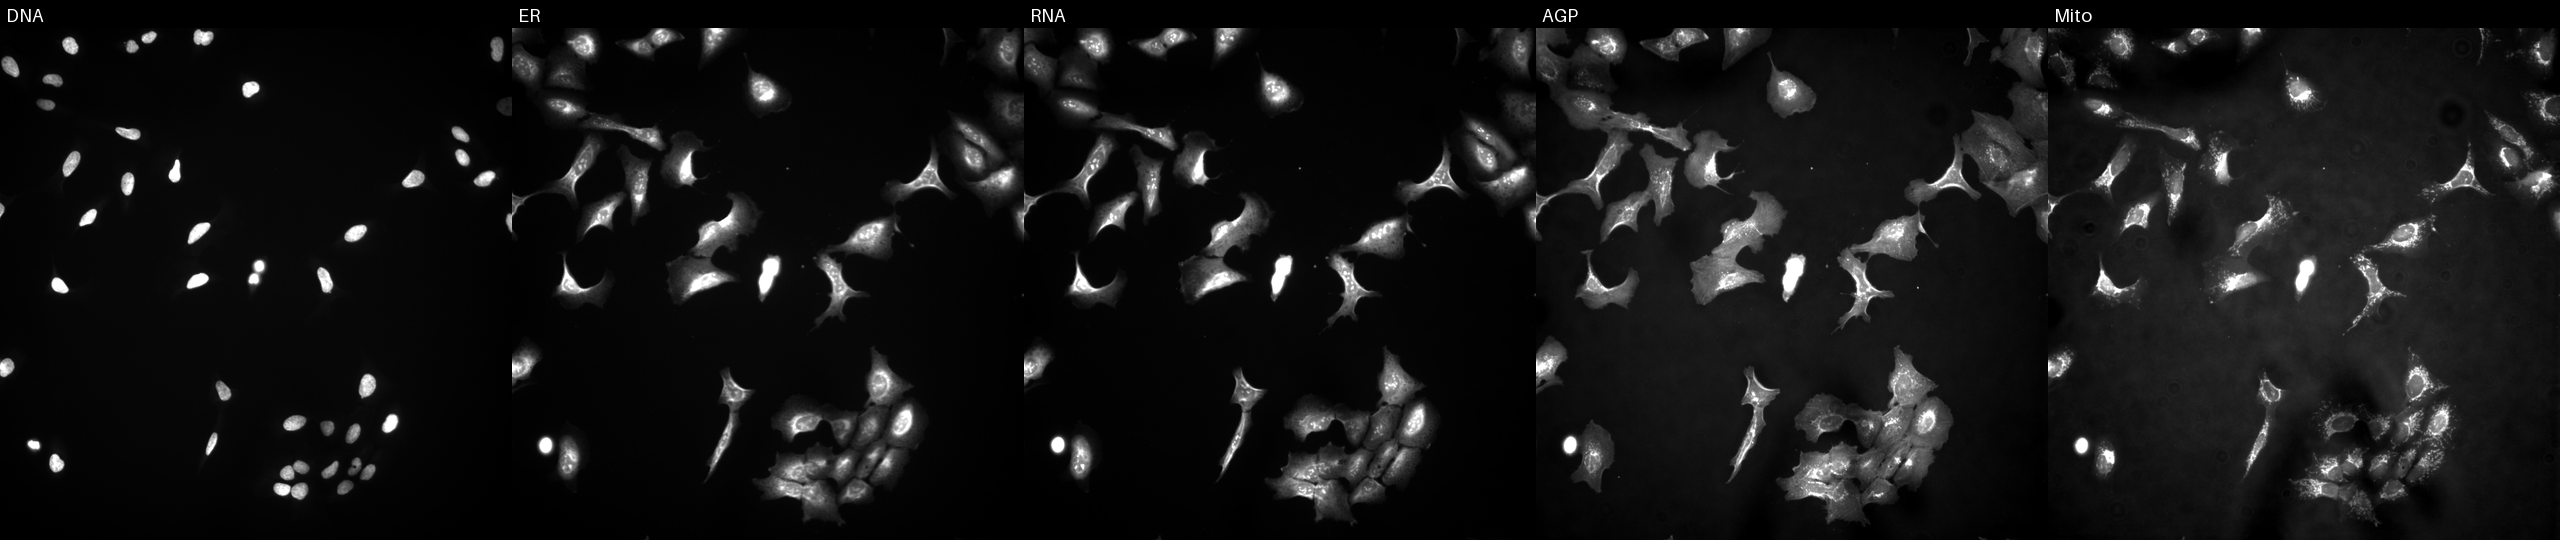
This image strip shows the five Cell Painting channels for a single field of U2OS cells overexpressing ACOT7 via ORF transduction. The five panels, left to right, show DNA, ER, RNA, AGP, and Mito.